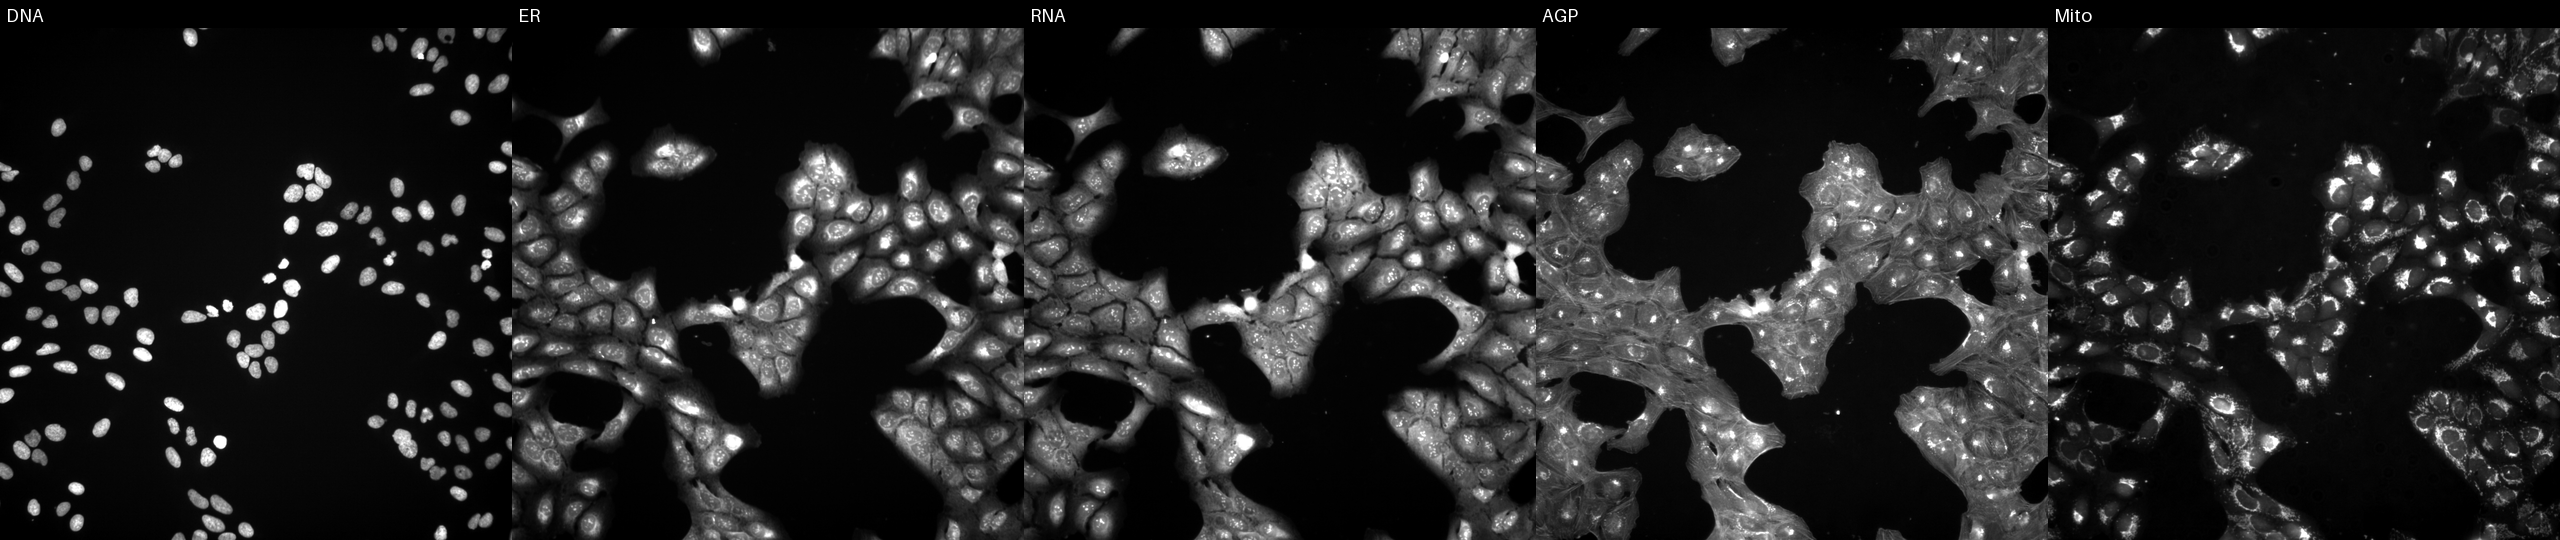
JUMP Cell Painting — TARGET2 plate. U2OS cells exposed to a small-molecule compound (JUMP id JCP2022_087562). From left to right: DNA, ER, RNA, AGP, and Mito.